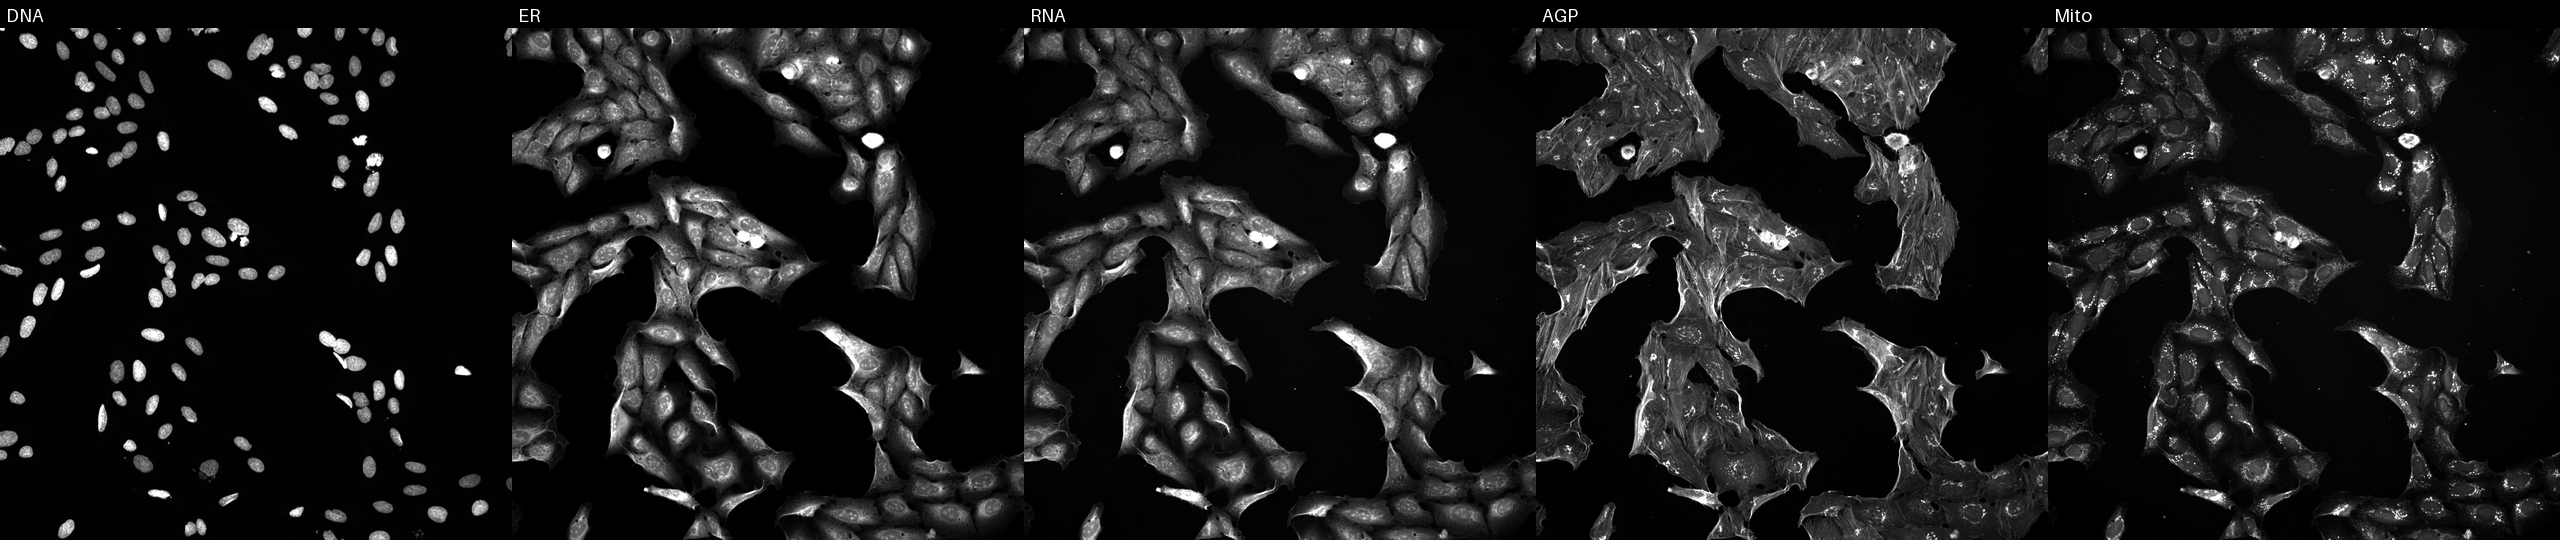
JUMP Cell Painting — TARGET2 plate. U2OS cells exposed to a small-molecule compound (InChIKey UTBOEBCWXGDOGI-UHFFFAOYSA-N) (JUMP id JCP2022_091373). From left to right: DNA, ER, RNA, AGP, and Mito.